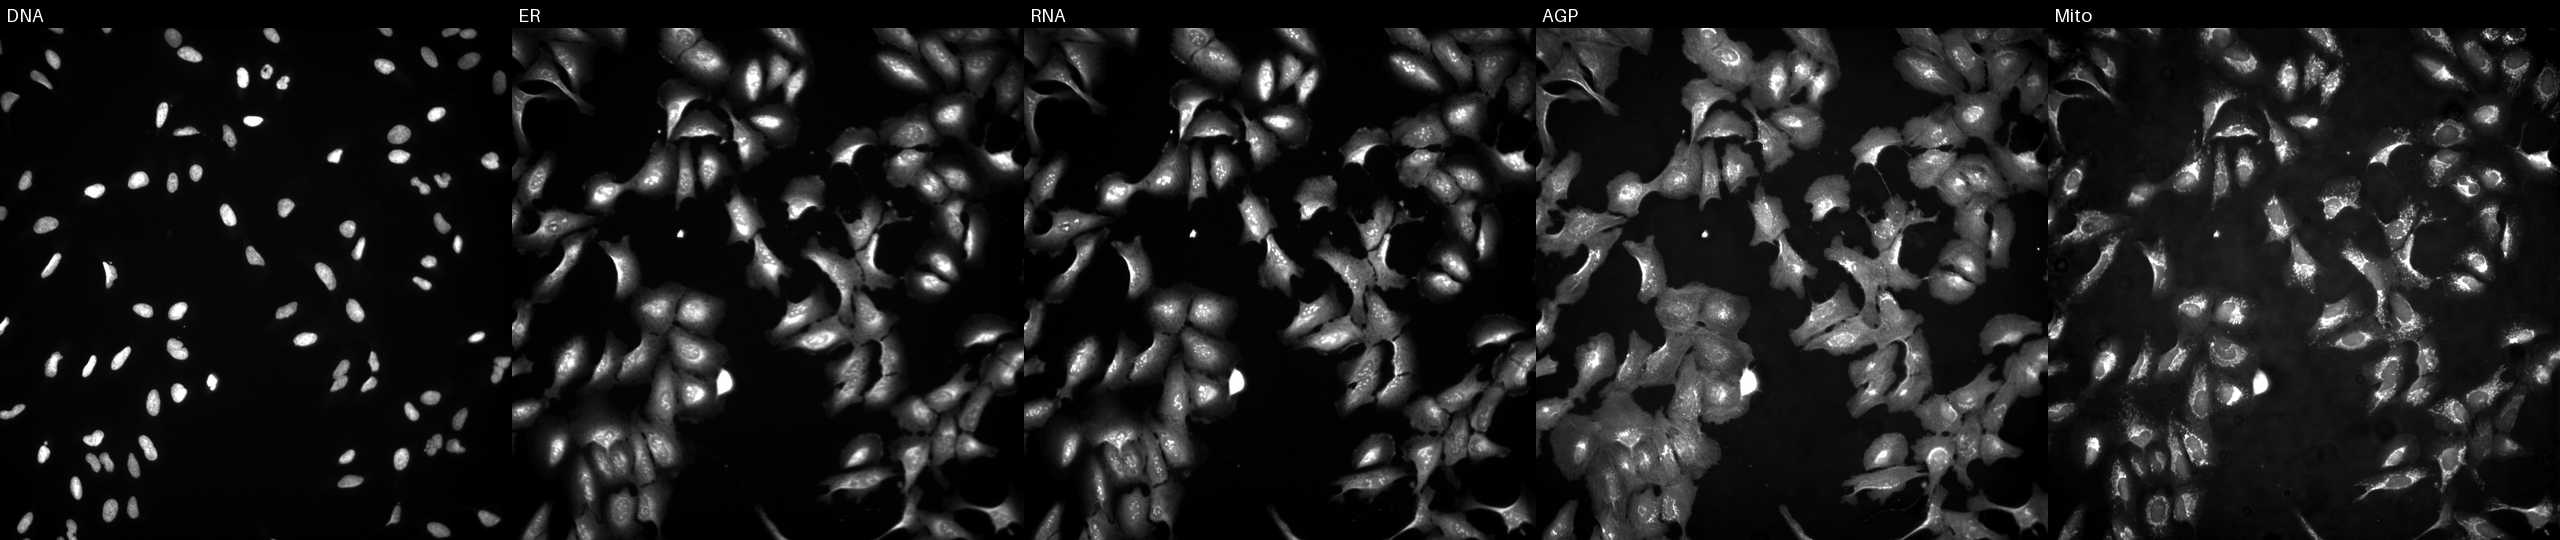
Five-channel Cell Painting image of U2OS cells overexpressing TOX via ORF transduction. The five panels, left to right, show DNA, ER, RNA, AGP, and Mito.